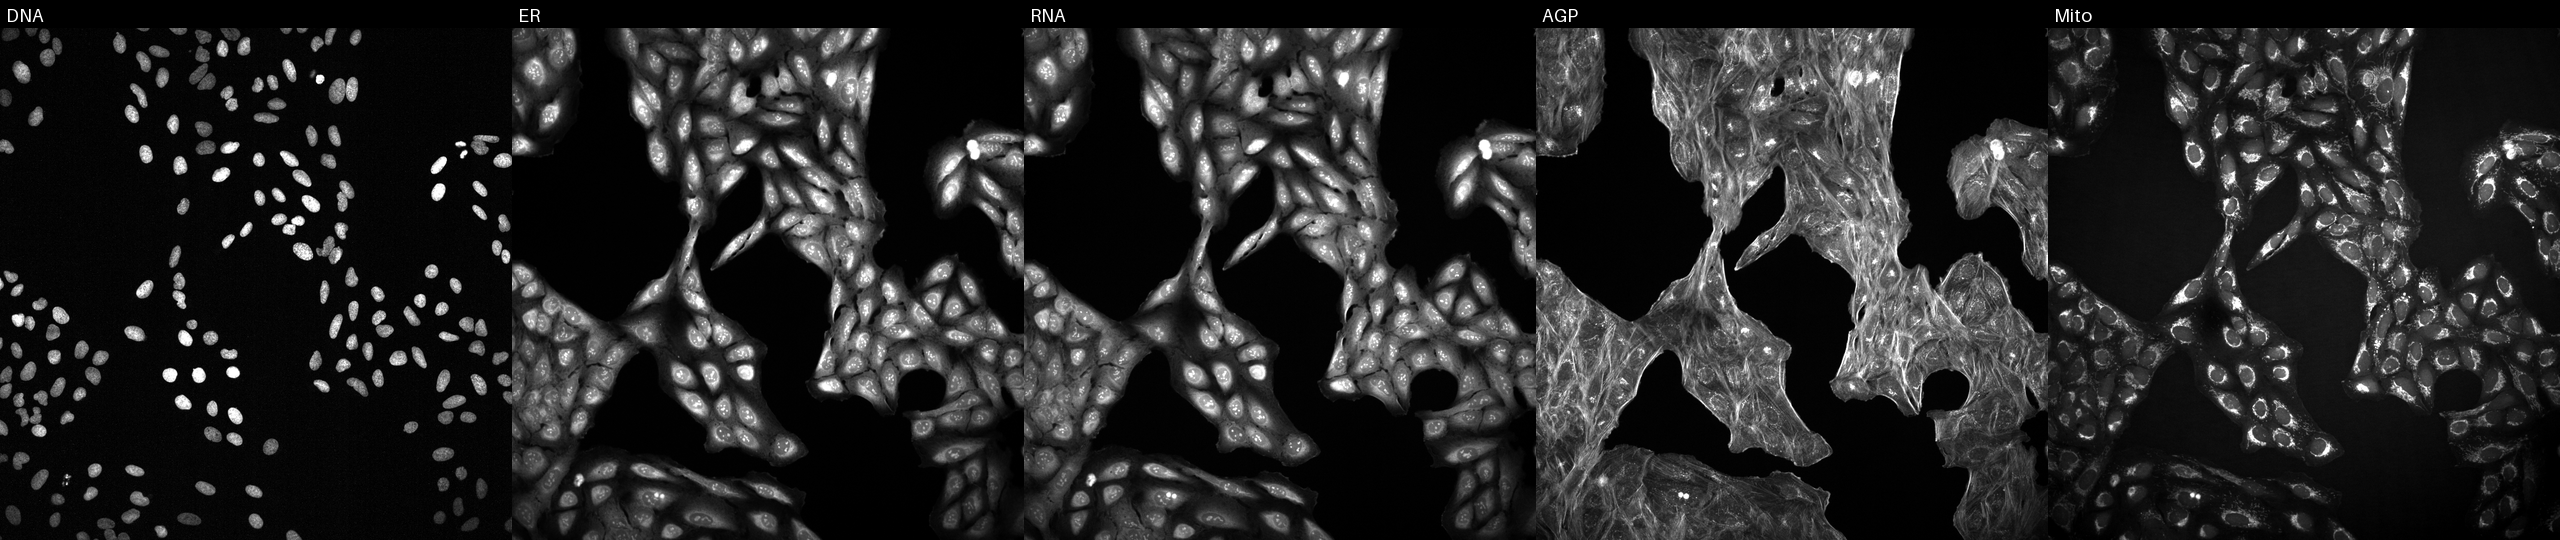
From left to right: DNA, ER, RNA, AGP, and Mito. U2OS osteosarcoma cells perturbed with a small-molecule compound (InChIKey CWHIRGUKWMSOIB-UHFFFAOYSA-N) [SMILES: CCCOC(=O)C1C(C)=NC2(O)c3ccccc3C(=O)C12O]. Cell Painting assay, JUMP-CP dataset.